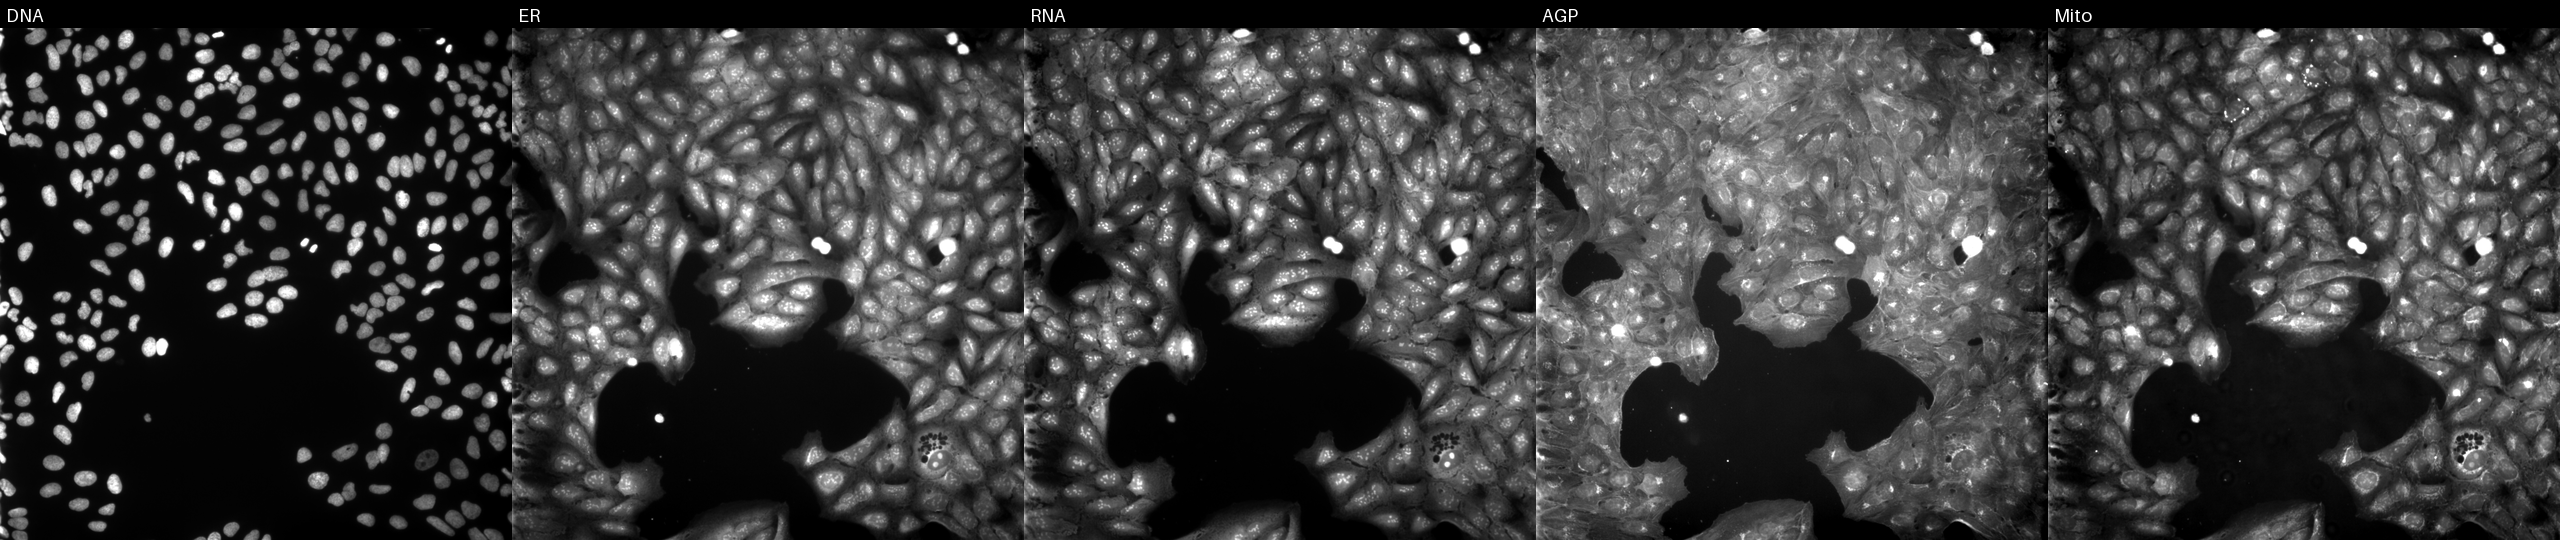
High-content fluorescence microscopy (Cell Painting). Cell line: U2OS. Perturbation: treated with a small-molecule compound. Panels show, left to right, DNA (nuclei); ER (endoplasmic reticulum); RNA (nucleoli and cytoplasmic RNA); AGP (actin cytoskeleton, Golgi, and plasma membrane); Mito (mitochondria).